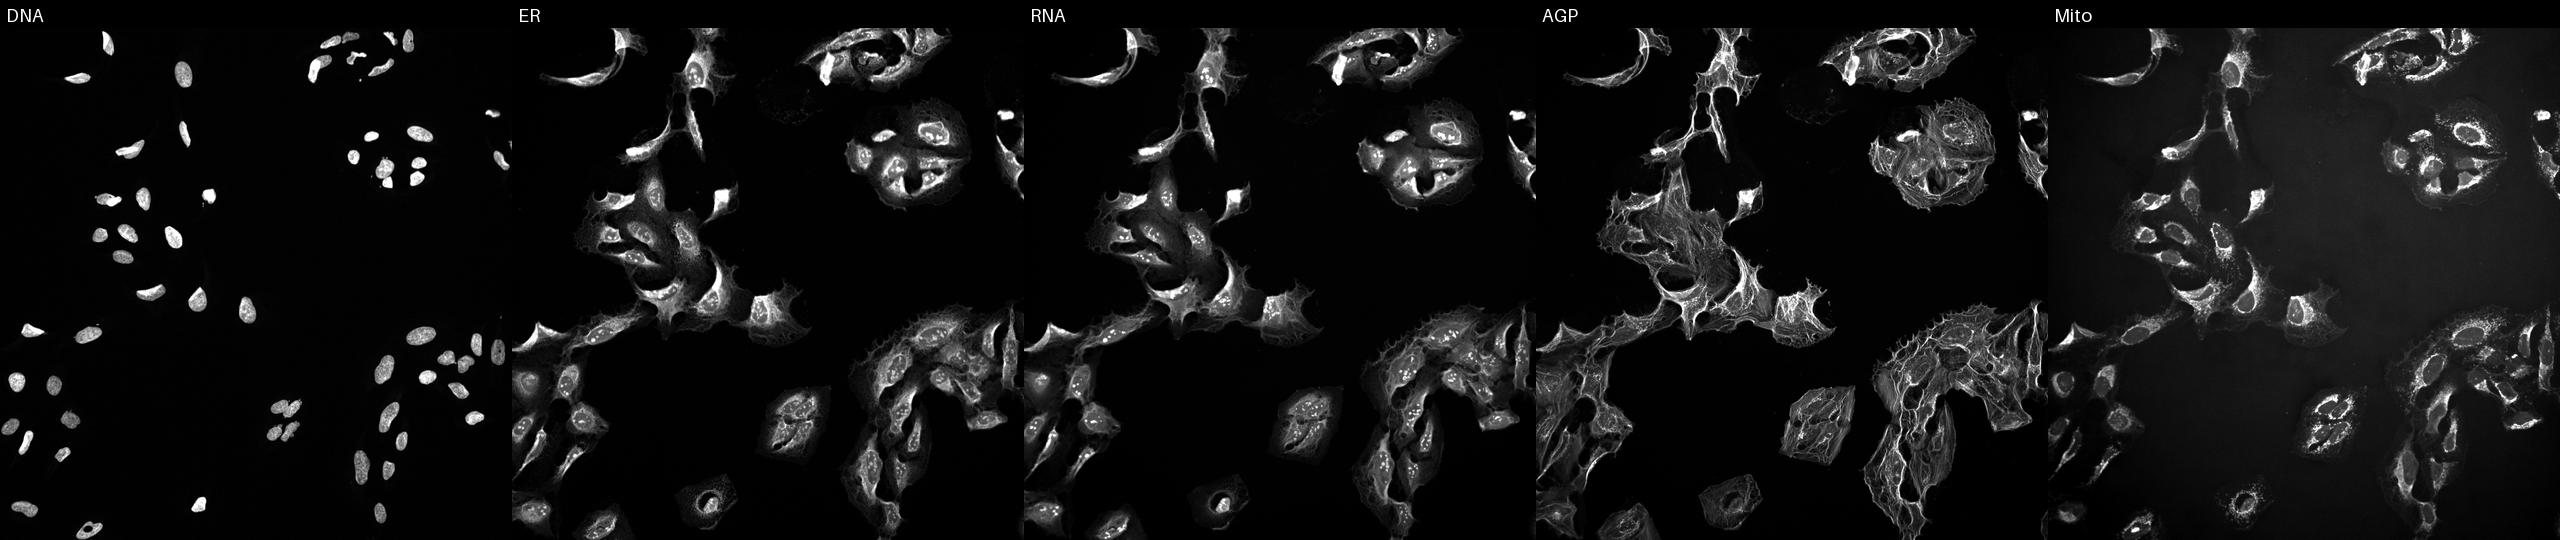
JUMP Cell Painting — TARGET2 plate. U2OS cells treated with a small-molecule compound (InChIKey CAOWNCTTWGSKDO-UHFFFAOYSA-N). The five panels, left to right, show DNA, ER, RNA, AGP, and Mito.